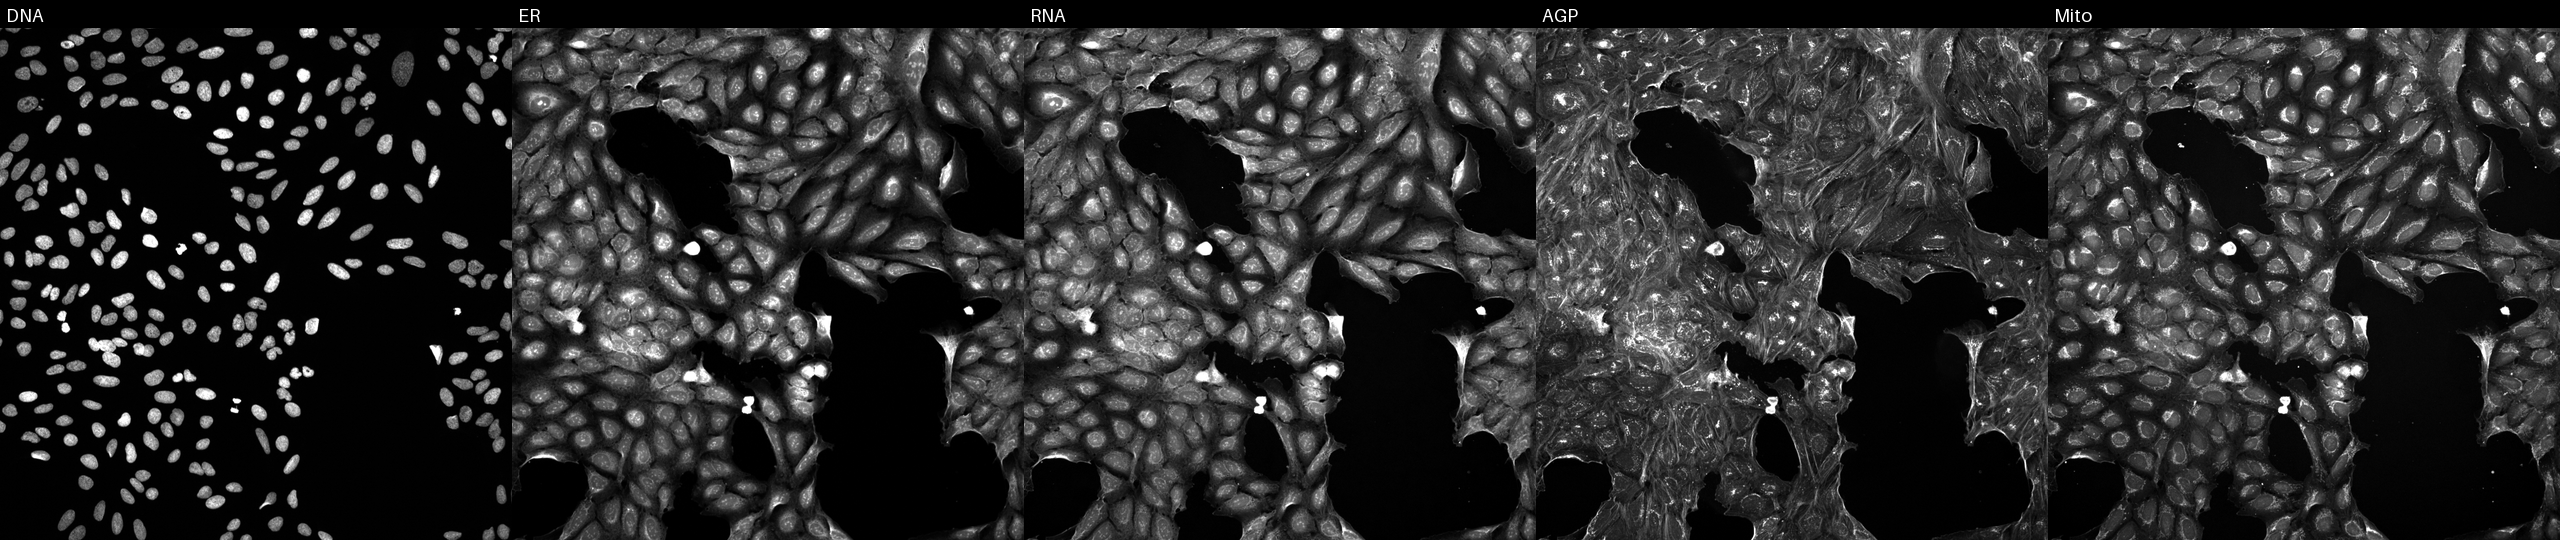
This image strip shows the five Cell Painting channels for a single field of U2OS cells exposed to a small-molecule compound [SMILES: CCOc1ccc(CC(=O)Nc2ccc3nc(N4CCCCC4)cc(C)c3c2)cc1OCC]. From left to right: DNA, ER, RNA, AGP, and Mito.